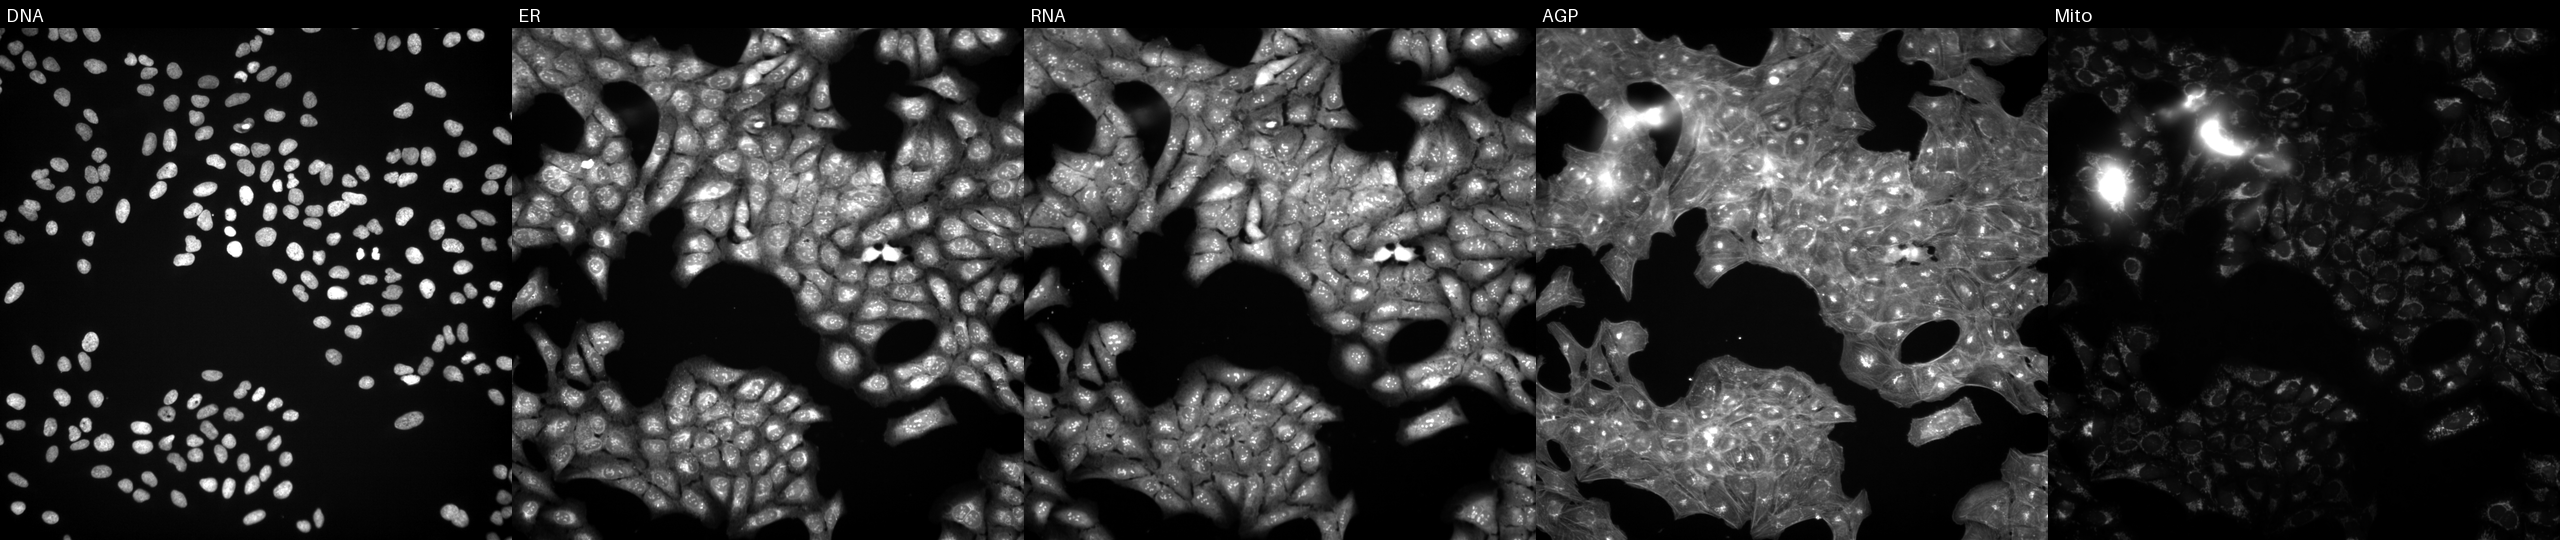
High-content fluorescence microscopy (Cell Painting). Cell line: U2OS. Perturbation: exposed to a small-molecule compound (InChIKey LMEKQMALGUDUQG-UHFFFAOYSA-N) [SMILES: Cn1cnc([N+](=O)[O-])c1Sc1ncnc2[nH]cnc12] (JUMP id JCP2022_050338). Channels (left→right): DNA, ER, RNA, AGP, and Mito.